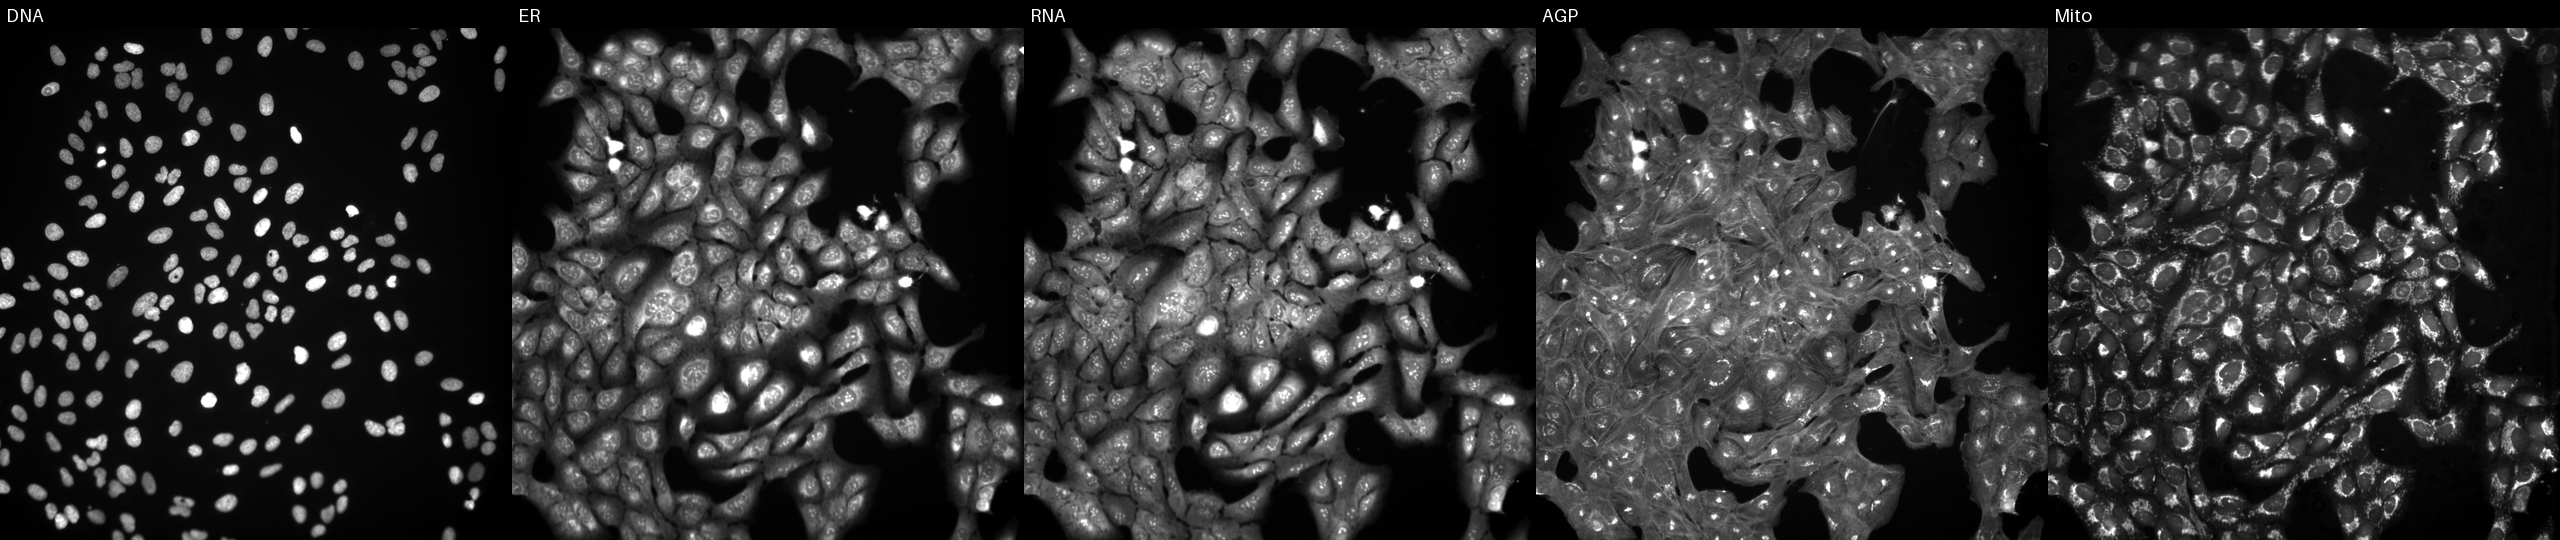
This image strip shows the five Cell Painting channels for a single field of U2OS cells exposed to a small-molecule compound. Panels show, left to right, DNA (nuclei); ER (endoplasmic reticulum); RNA (nucleoli and cytoplasmic RNA); AGP (actin cytoskeleton, Golgi, and plasma membrane); Mito (mitochondria). Source 3, plate JCPQC052, well P15.